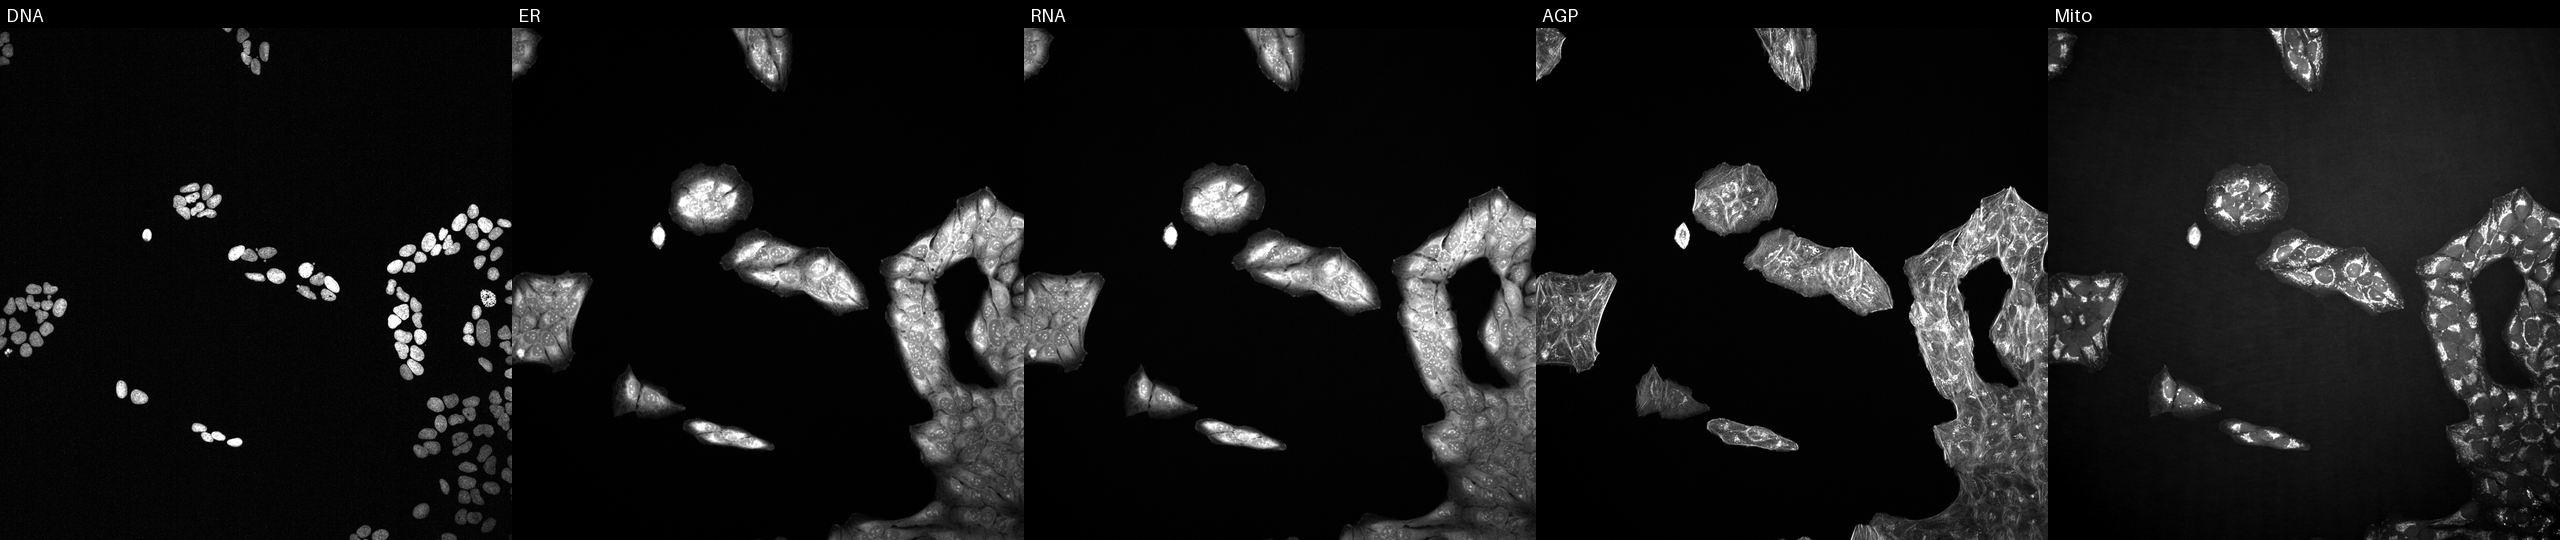
The five panels, left to right, show Hoechst 33342, concanavalin A, SYTO 14, phalloidin and WGA, MitoTracker. U2OS osteosarcoma cells exposed to a small-molecule compound (InChIKey PBBRWFOVCUAONR-UHFFFAOYSA-N) (JUMP id JCP2022_067432). Cell Painting assay, JUMP-CP dataset. Source 2, plate 1053600674, well C03.